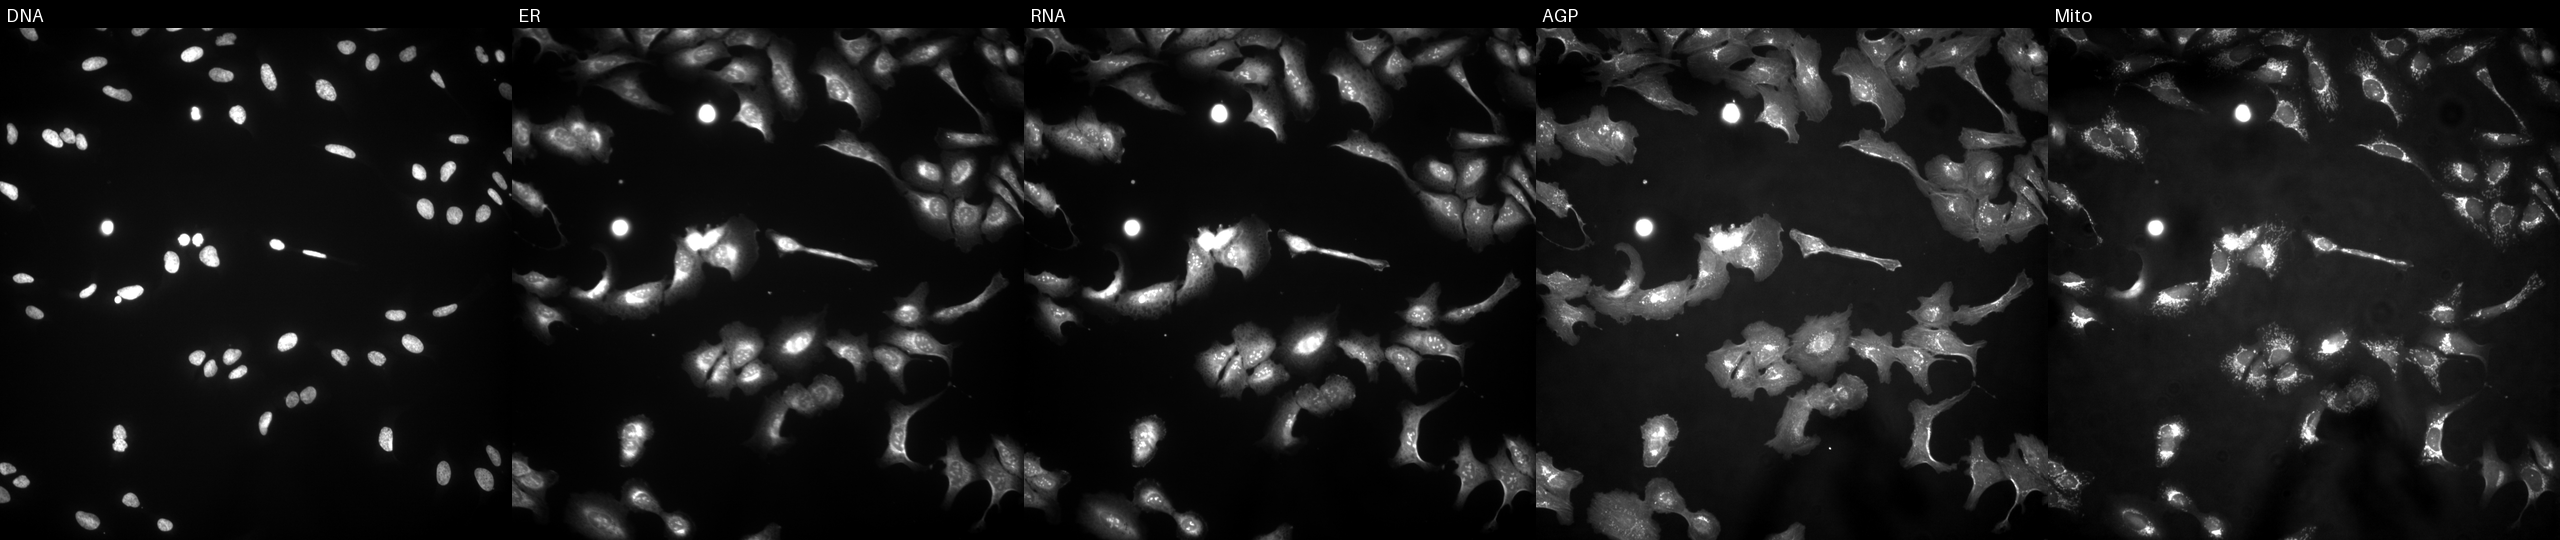
U2OS cells, Cell Painting assay, overexpressing BCS1L via ORF transduction. Panels show, left to right, Hoechst 33342, concanavalin A, SYTO 14, phalloidin and WGA, MitoTracker. Each panel is percentile-stretched 16-bit fluorescence.